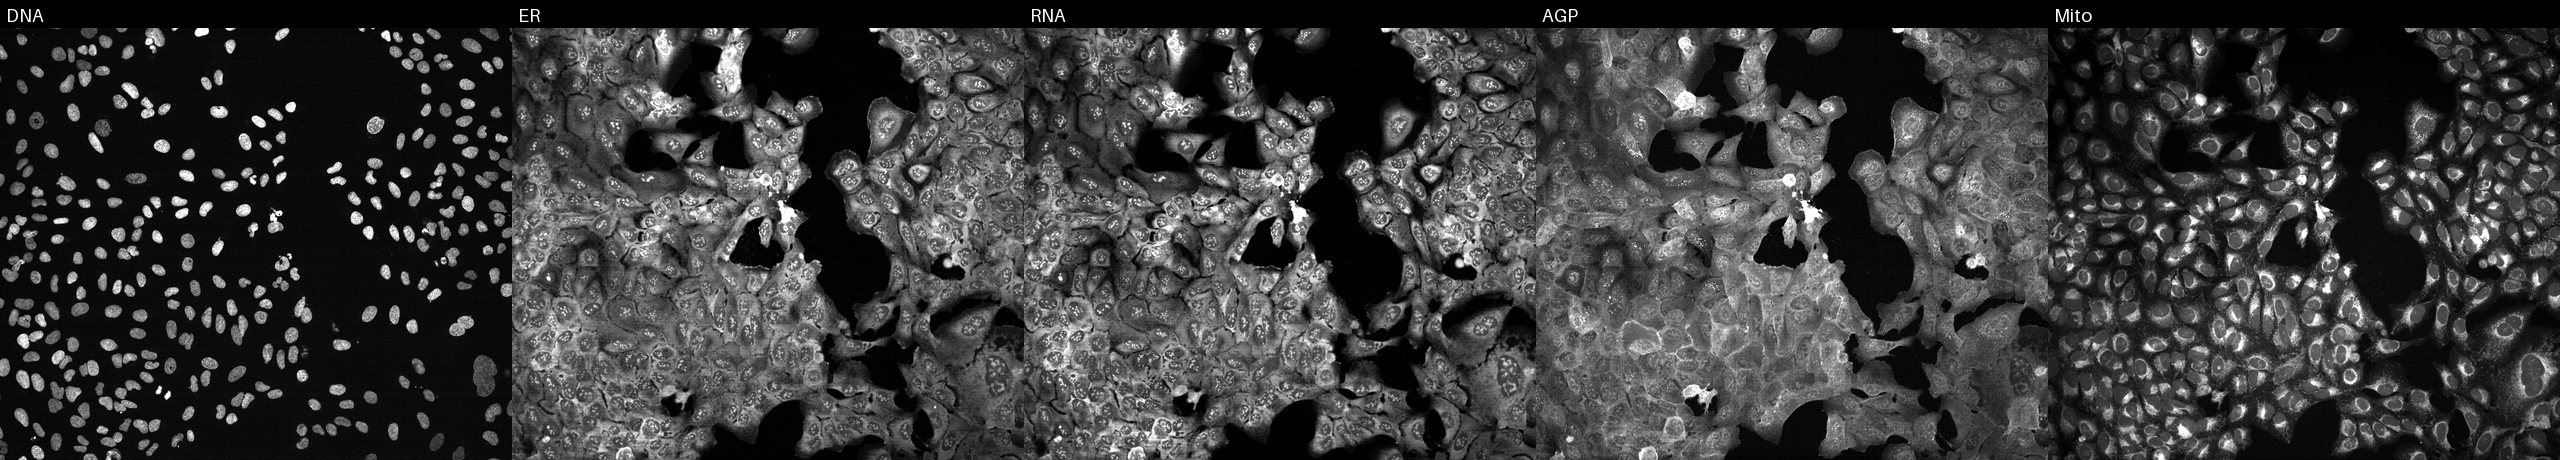
High-content fluorescence microscopy (Cell Painting). Cell line: U2OS. Perturbation: following CRISPR knockout of LILRB5. From left to right: DNA, ER, RNA, AGP, and Mito. Source 13, plate CP-CC9-R2-02, well O17.